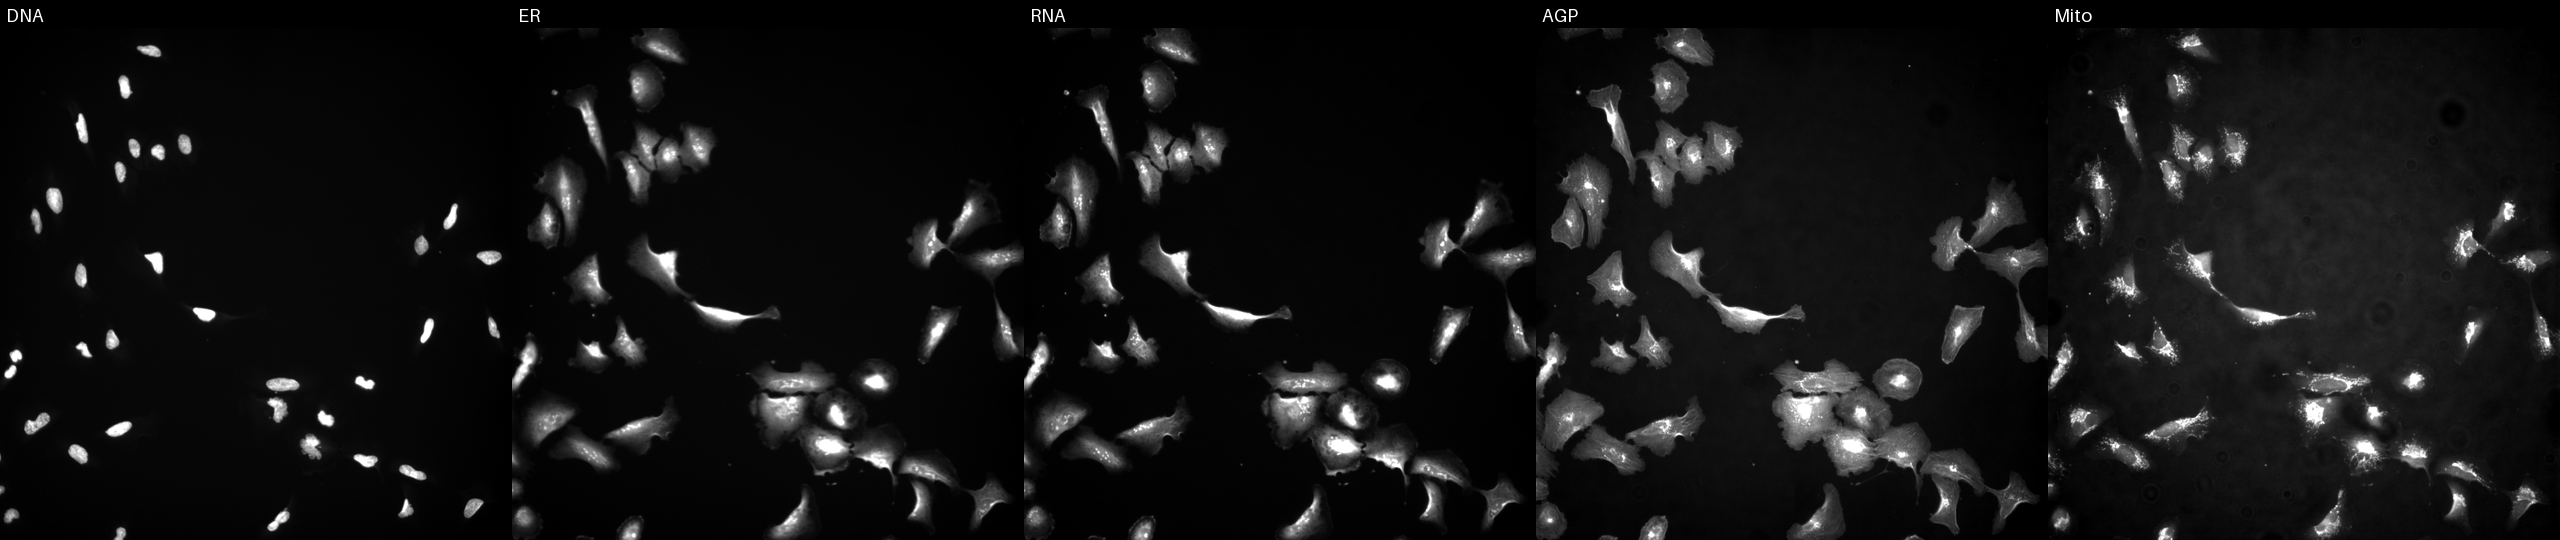
U2OS cells, Cell Painting assay, with EBF1 overexpressed (ORF) (JUMP id JCP2022_900441). Channels (left→right): DNA (nuclei); ER (endoplasmic reticulum); RNA (nucleoli and cytoplasmic RNA); AGP (actin cytoskeleton, Golgi, and plasma membrane); Mito (mitochondria). Each panel is percentile-stretched 16-bit fluorescence.